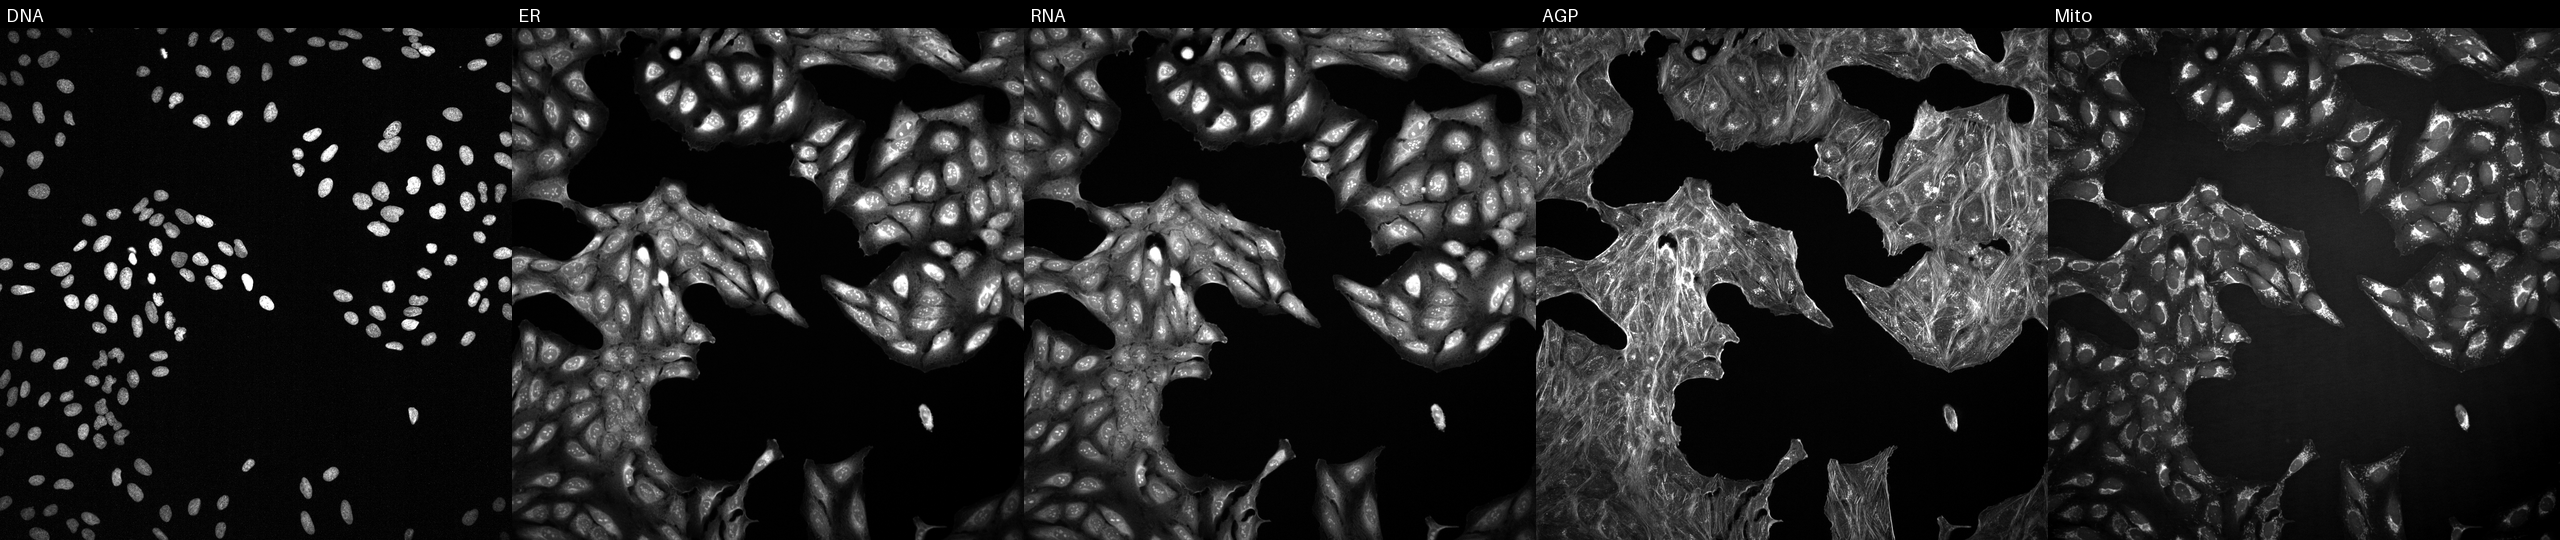
From left to right: Hoechst 33342, concanavalin A, SYTO 14, phalloidin and WGA, MitoTracker. U2OS osteosarcoma cells exposed to a small-molecule compound (InChIKey JVGBTTIJPBFLTE-UHFFFAOYSA-N). Cell Painting assay, JUMP-CP dataset. Source 2, plate 1053600674, well L17.